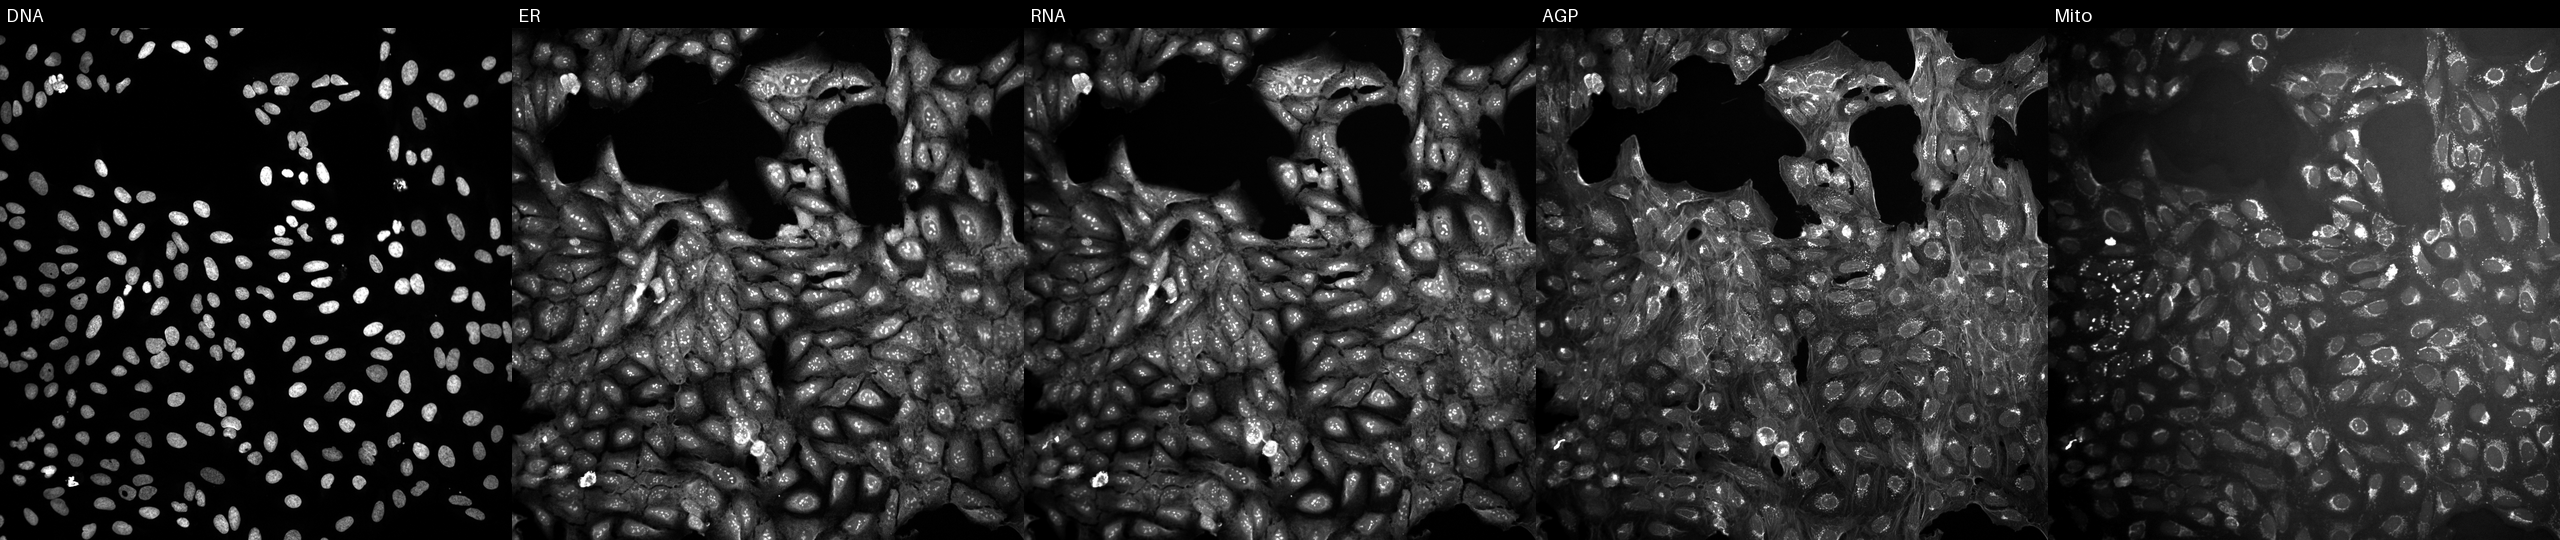
Panels show, left to right, Hoechst 33342, concanavalin A, SYTO 14, phalloidin and WGA, MitoTracker. U2OS osteosarcoma cells treated with a small-molecule compound (JUMP id JCP2022_052089). Cell Painting assay, JUMP-CP dataset.